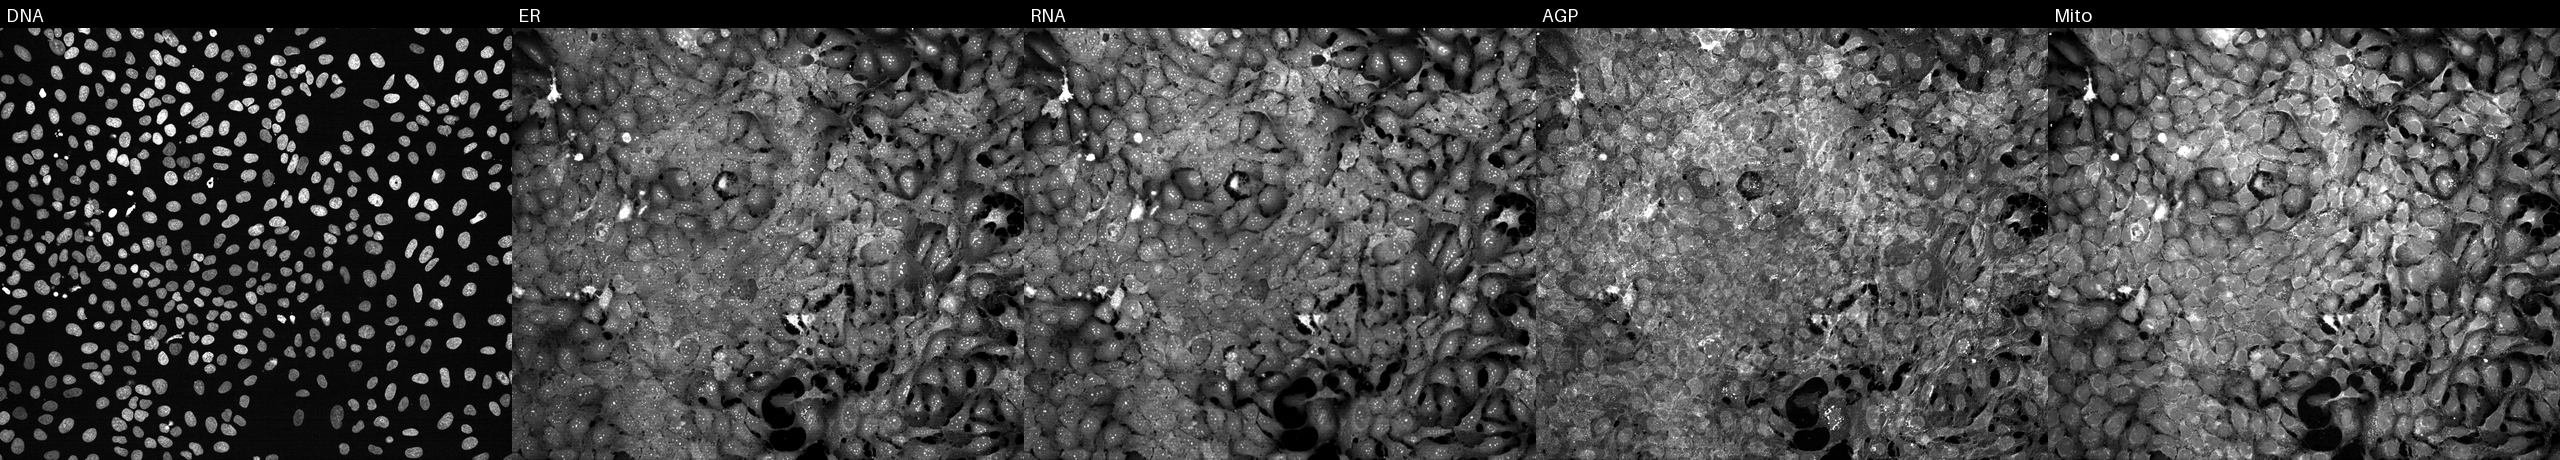
JUMP Cell Painting — CRISPR plate. U2OS cells exposed to the positive-control compound FK-866 (JUMP id JCP2022_046054). Channels (left→right): Hoechst 33342, concanavalin A, SYTO 14, phalloidin and WGA, MitoTracker. Source 13, plate CP-CC9-R1-01, well P24.